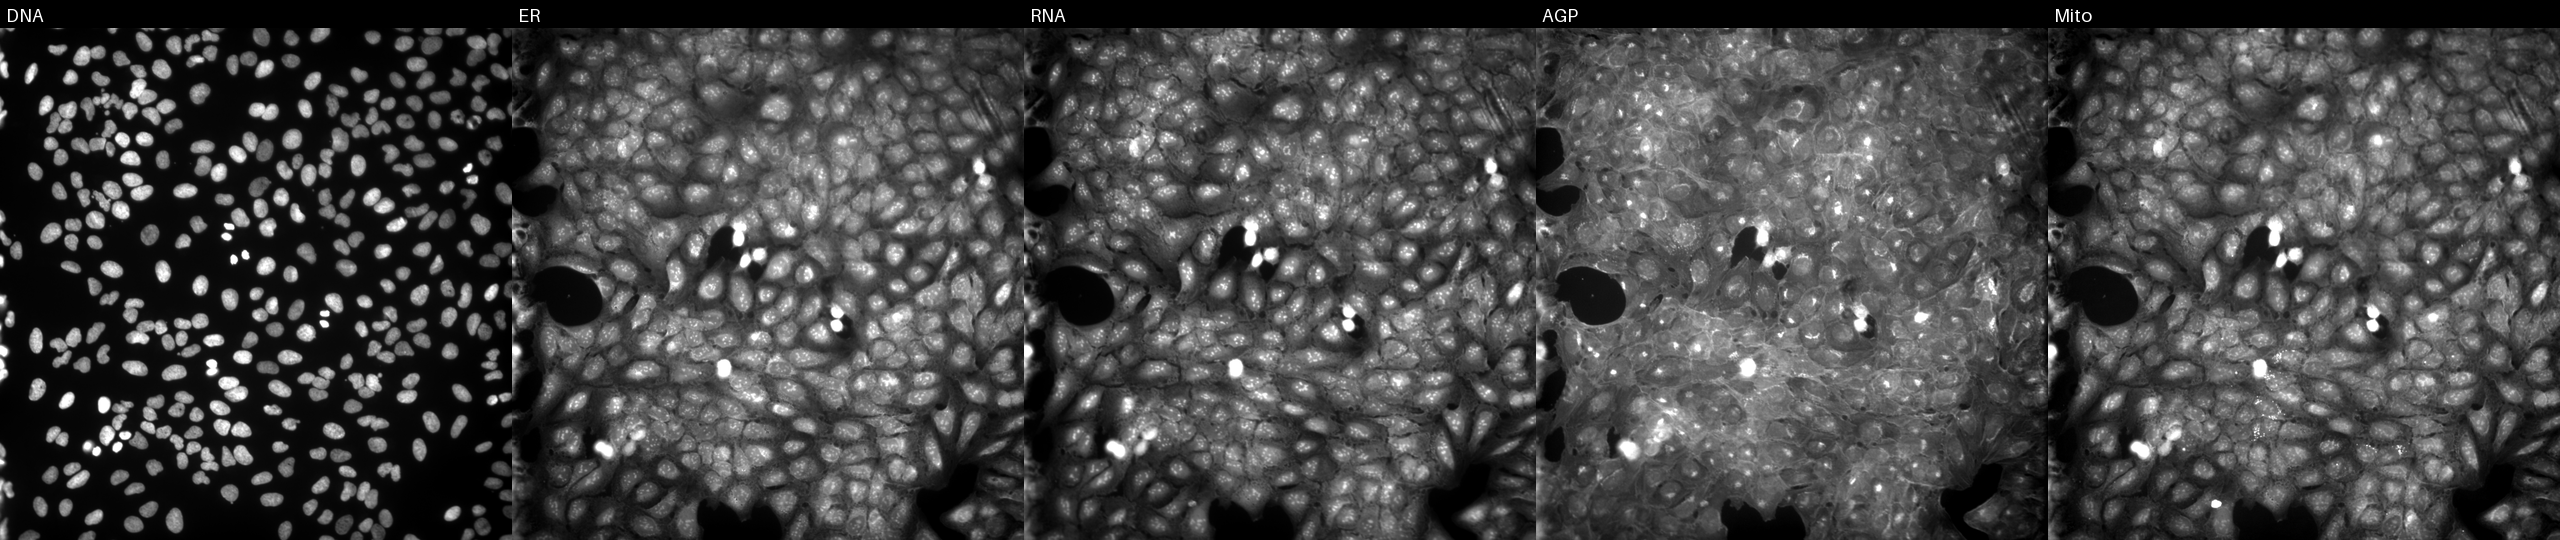
High-content fluorescence microscopy (Cell Painting). Cell line: U2OS. Perturbation: exposed to DMSO alone as a negative control (JUMP id JCP2022_033924). From left to right: Hoechst 33342, concanavalin A, SYTO 14, phalloidin and WGA, MitoTracker. Source 9, plate GR00003381, well A23.